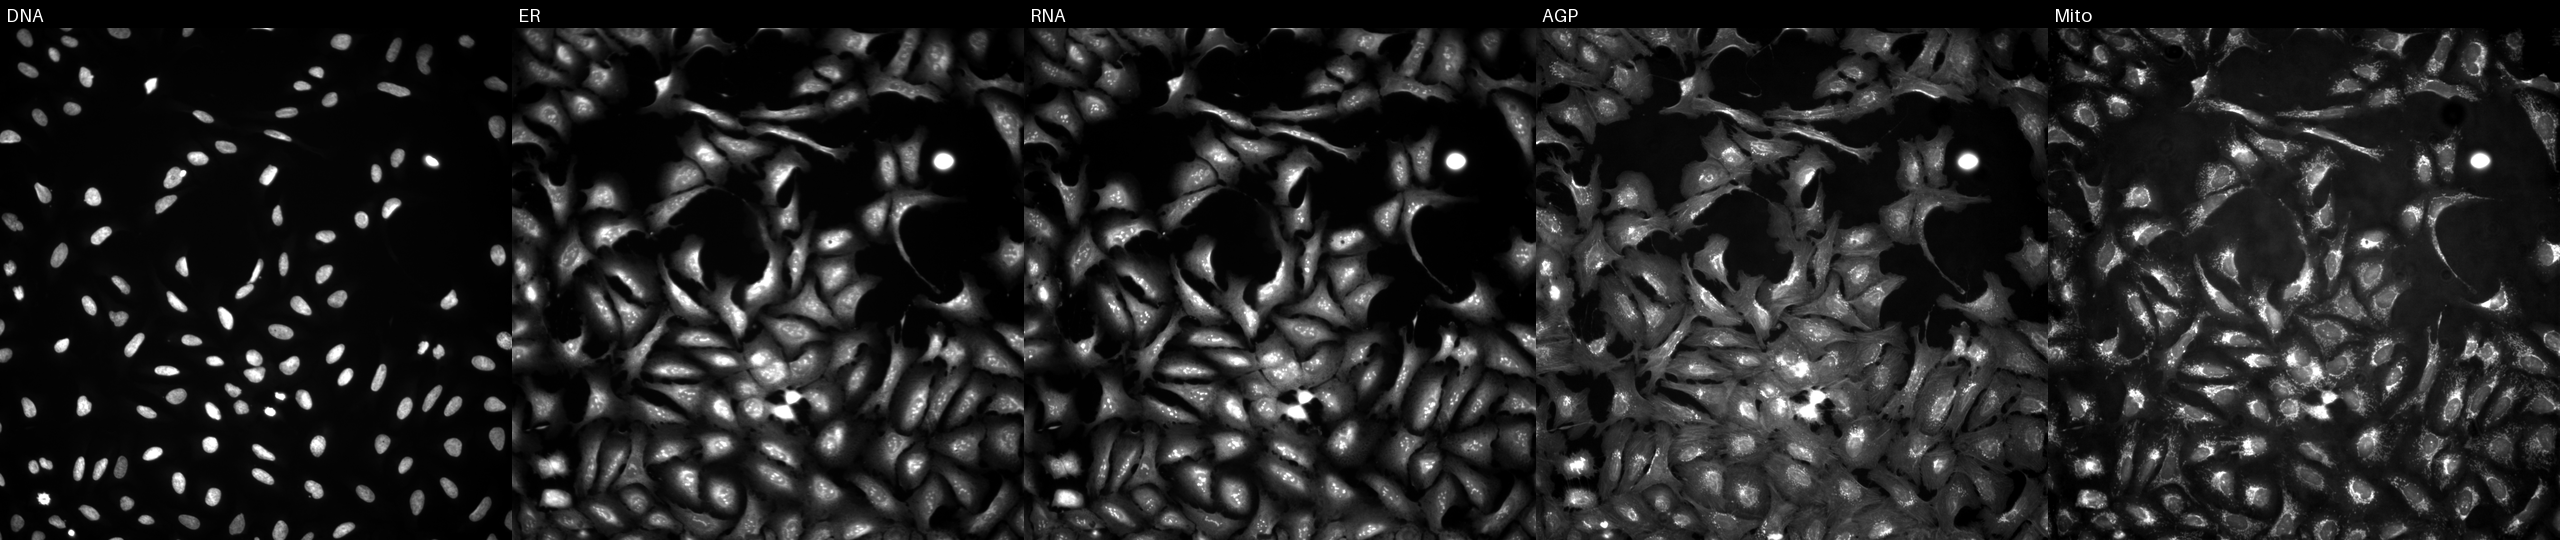
JUMP Cell Painting — ORF plate. U2OS cells overexpressing DBI via ORF transduction (JUMP id JCP2022_900393). Channels (left→right): DNA (nuclei); ER (endoplasmic reticulum); RNA (nucleoli and cytoplasmic RNA); AGP (actin cytoskeleton, Golgi, and plasma membrane); Mito (mitochondria).